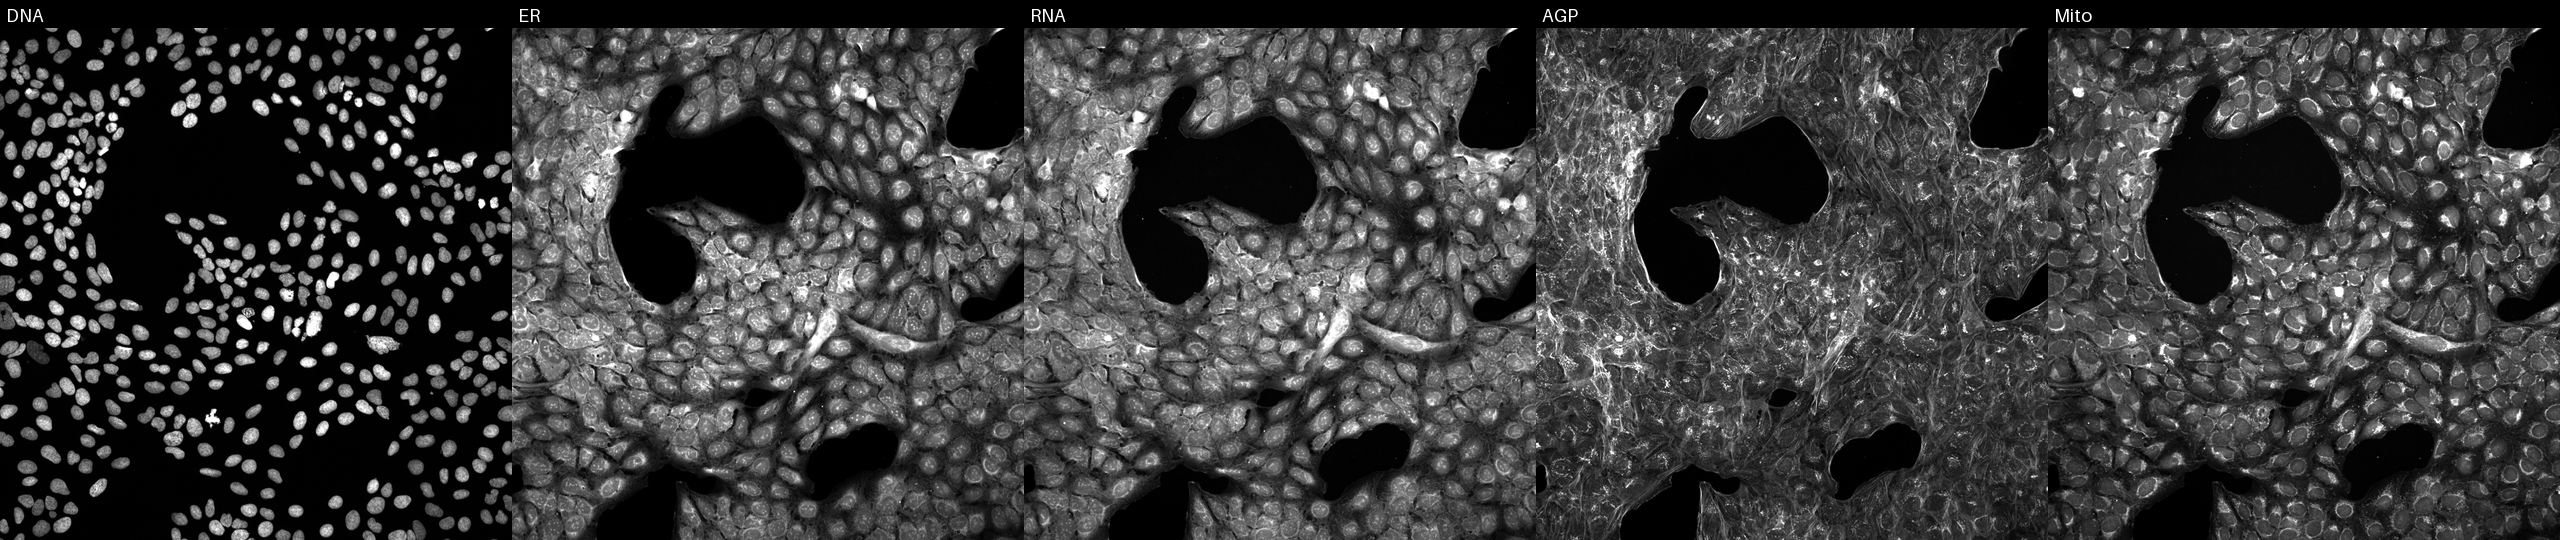
Panels show, left to right, Hoechst 33342, concanavalin A, SYTO 14, phalloidin and WGA, MitoTracker. U2OS osteosarcoma cells exposed to the positive-control compound LY2109761 (JUMP id JCP2022_035095). Cell Painting assay, JUMP-CP dataset. Source 5, plate APTJUM106, well I24.